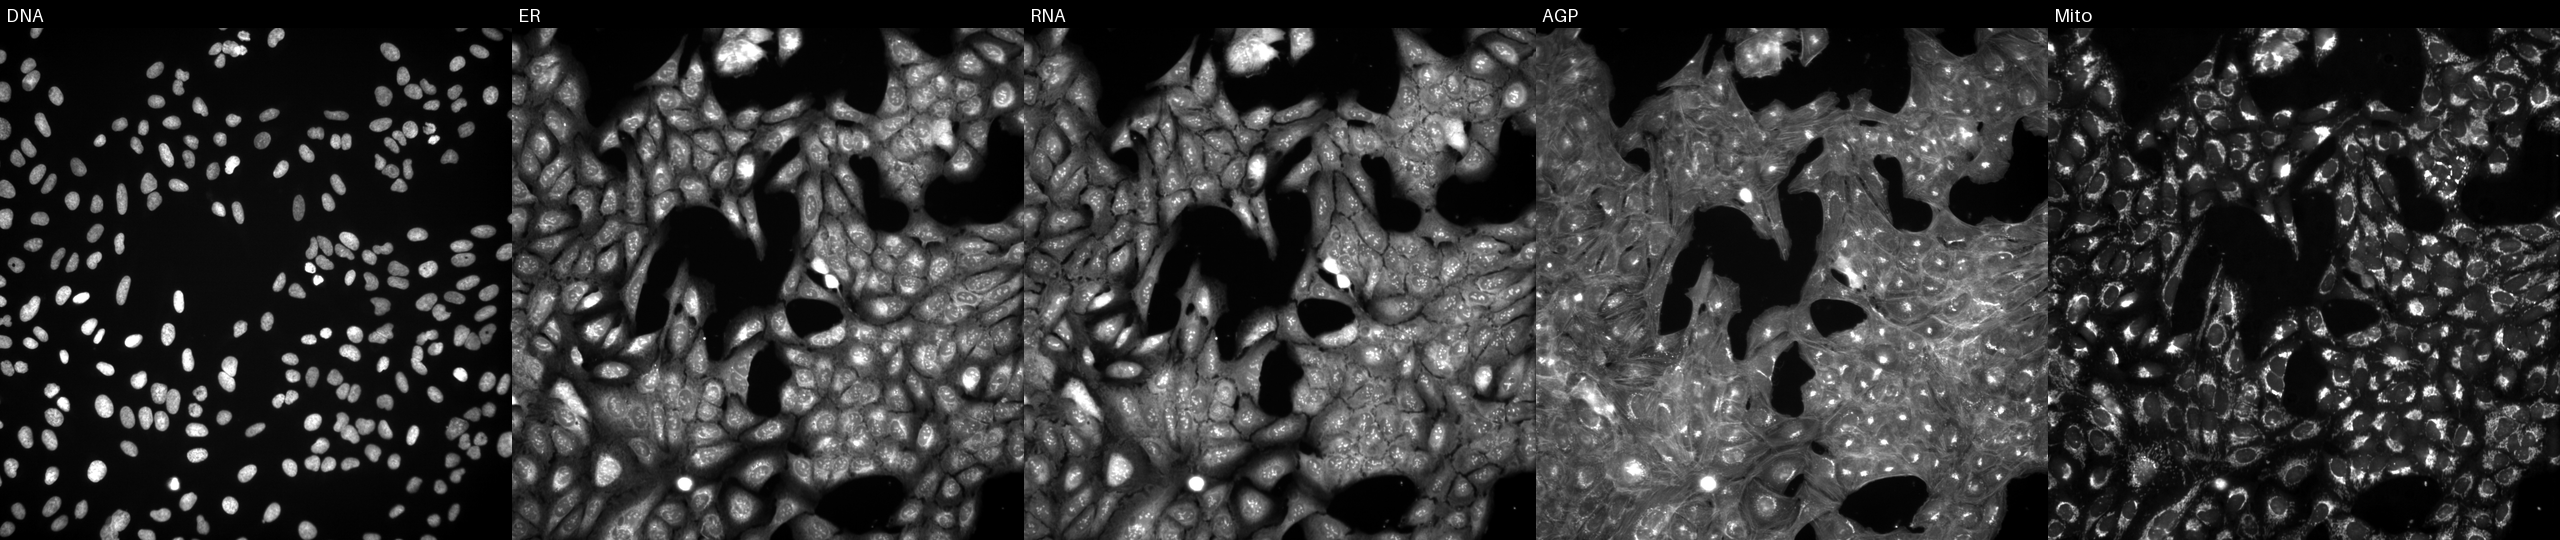
U2OS cells, Cell Painting assay, treated with a small-molecule compound (InChIKey ZYOUJZMRHKGFLP-UHFFFAOYSA-N). From left to right: DNA, ER, RNA, AGP, and Mito. Each panel is percentile-stretched 16-bit fluorescence.